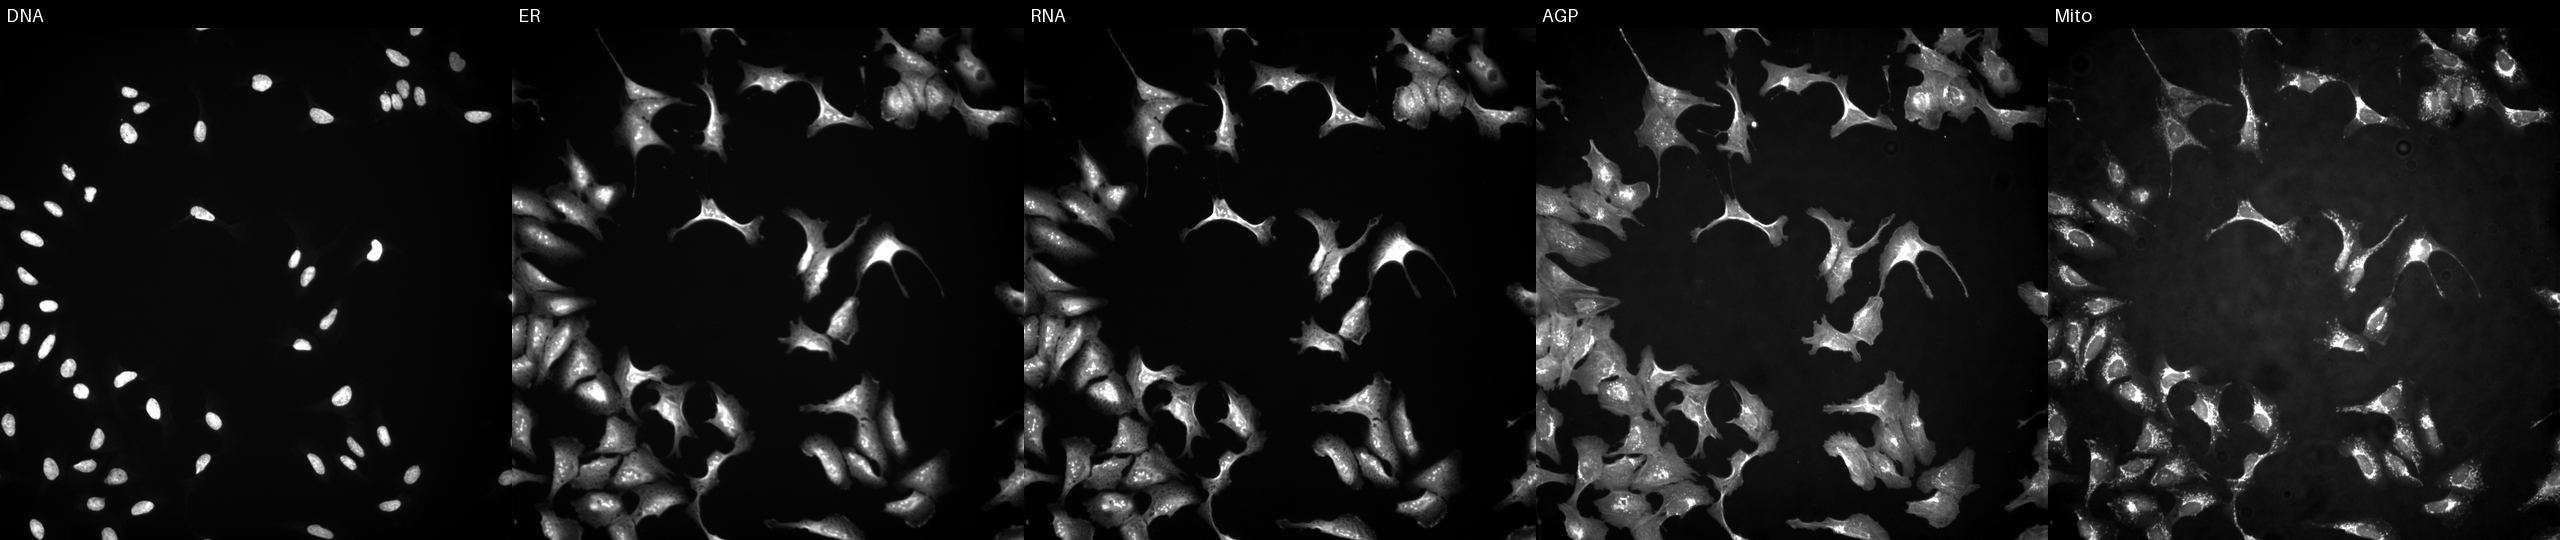
Five-channel Cell Painting image of U2OS cells overexpressing ZNF791 via ORF transduction. The five panels, left to right, show DNA, ER, RNA, AGP, and Mito.